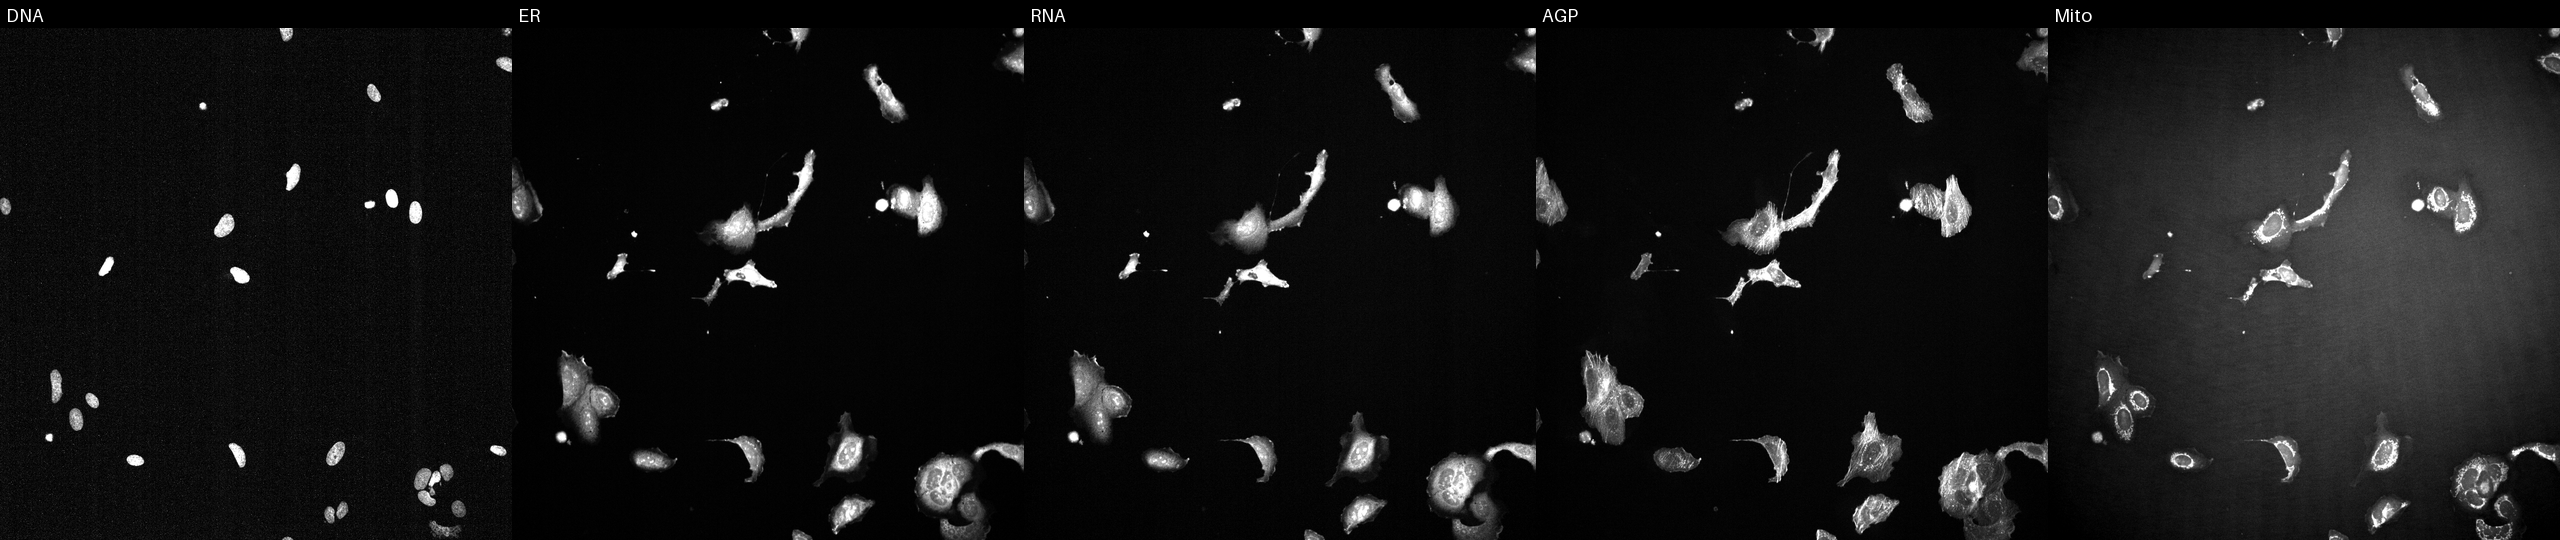
From left to right: DNA (nuclei); ER (endoplasmic reticulum); RNA (nucleoli and cytoplasmic RNA); AGP (actin cytoskeleton, Golgi, and plasma membrane); Mito (mitochondria). U2OS osteosarcoma cells exposed to a small-molecule compound (InChIKey CWHUFRVAEUJCEF-UHFFFAOYSA-N). Cell Painting assay, JUMP-CP dataset.